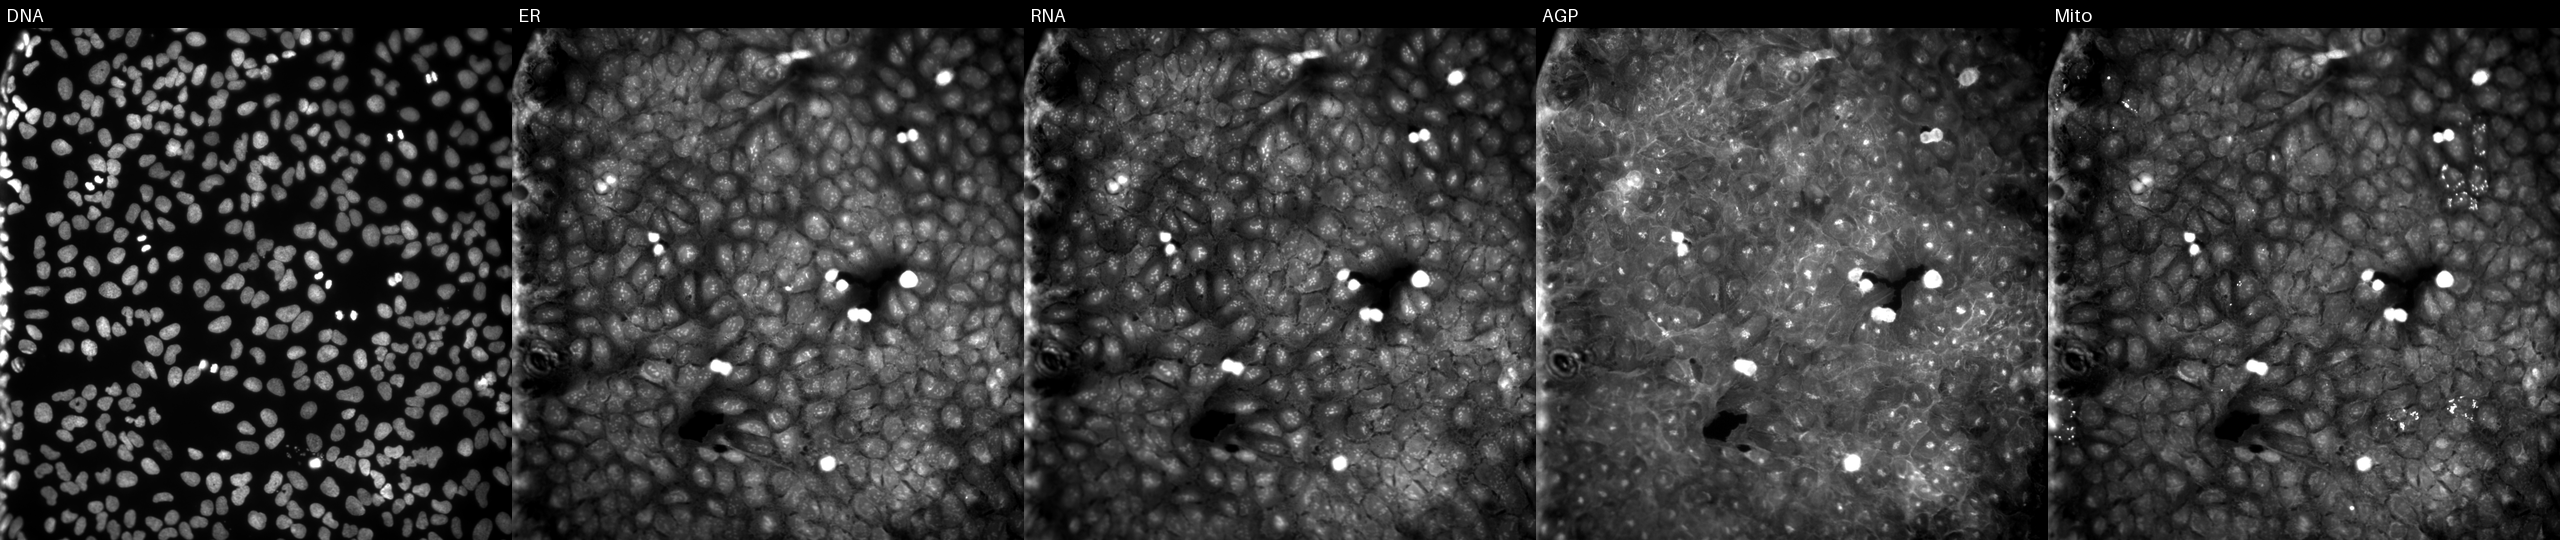
The five panels, left to right, show DNA, ER, RNA, AGP, and Mito. U2OS osteosarcoma cells exposed to a small-molecule compound (InChIKey NPCOTIACINKFRE-UHFFFAOYSA-N) [SMILES: O=C(N=c1ccc(Cl)c[nH]1)c1cccc2c(Br)cccc12]. Cell Painting assay, JUMP-CP dataset. Source 9, plate GR00003382, well AC05.